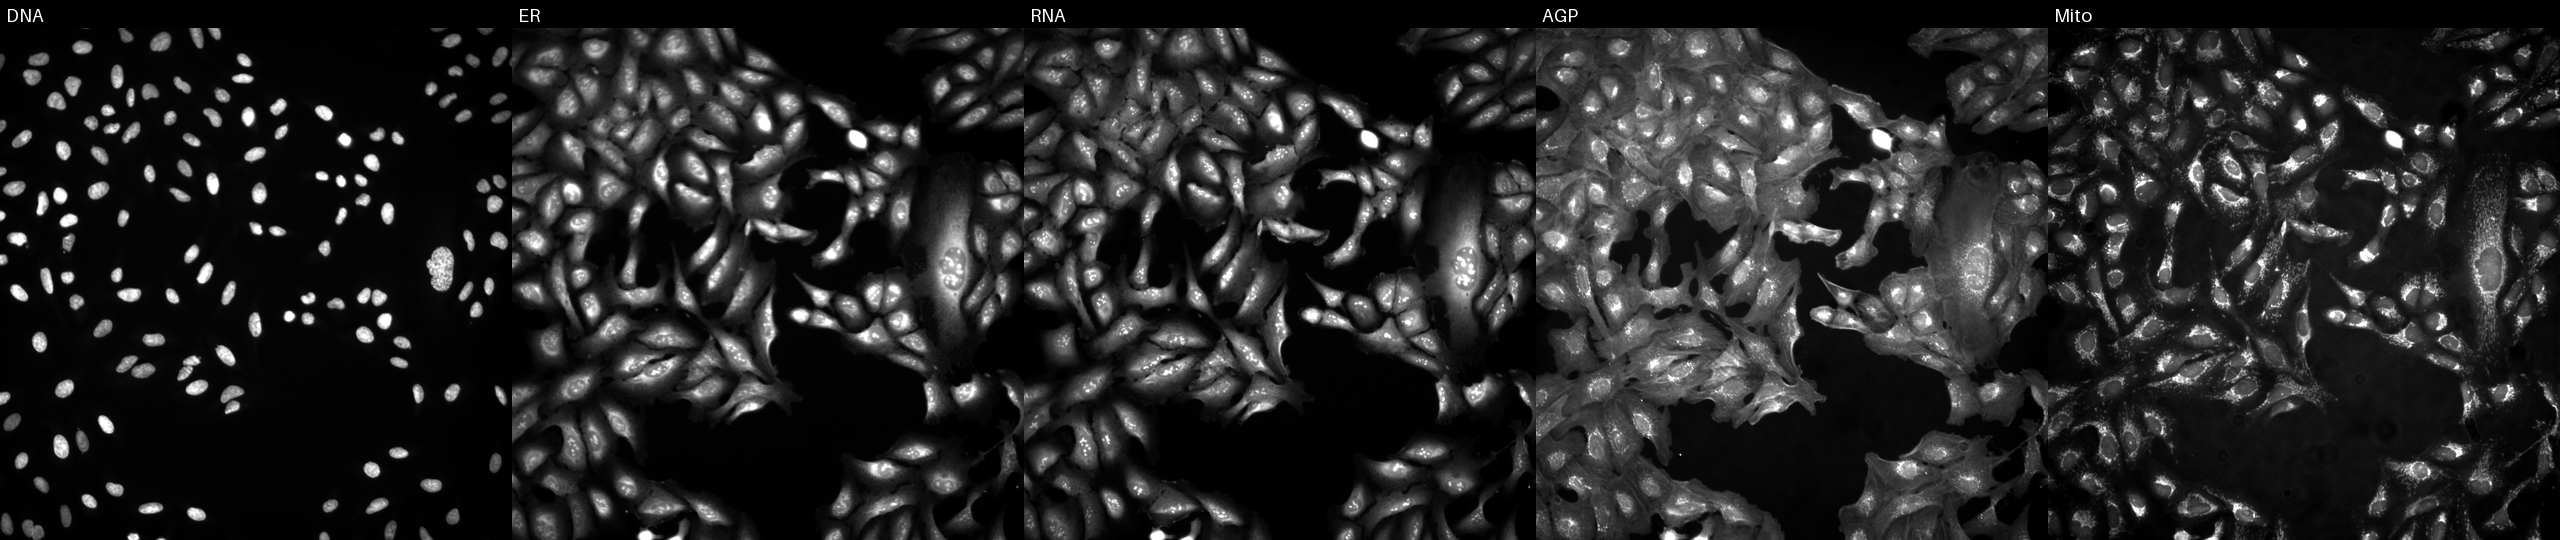
U2OS cells, Cell Painting assay, untreated (empty-well control). From left to right: DNA, ER, RNA, AGP, and Mito. Each panel is percentile-stretched 16-bit fluorescence.